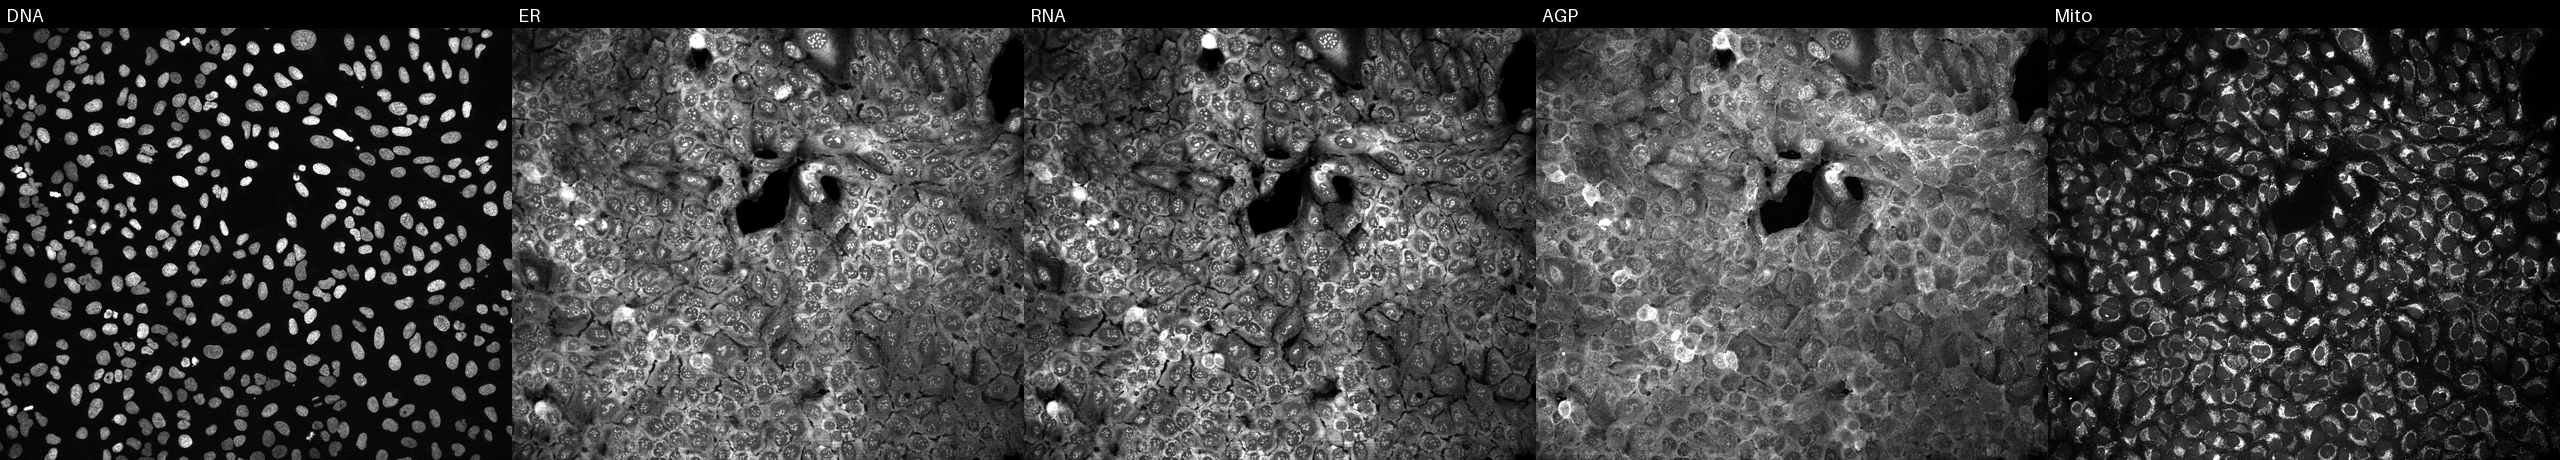
U2OS cells, Cell Painting assay, with ASGR1 knocked out by CRISPR (JUMP id JCP2022_800639). The five panels, left to right, show Hoechst 33342, concanavalin A, SYTO 14, phalloidin and WGA, MitoTracker. Each panel is percentile-stretched 16-bit fluorescence.